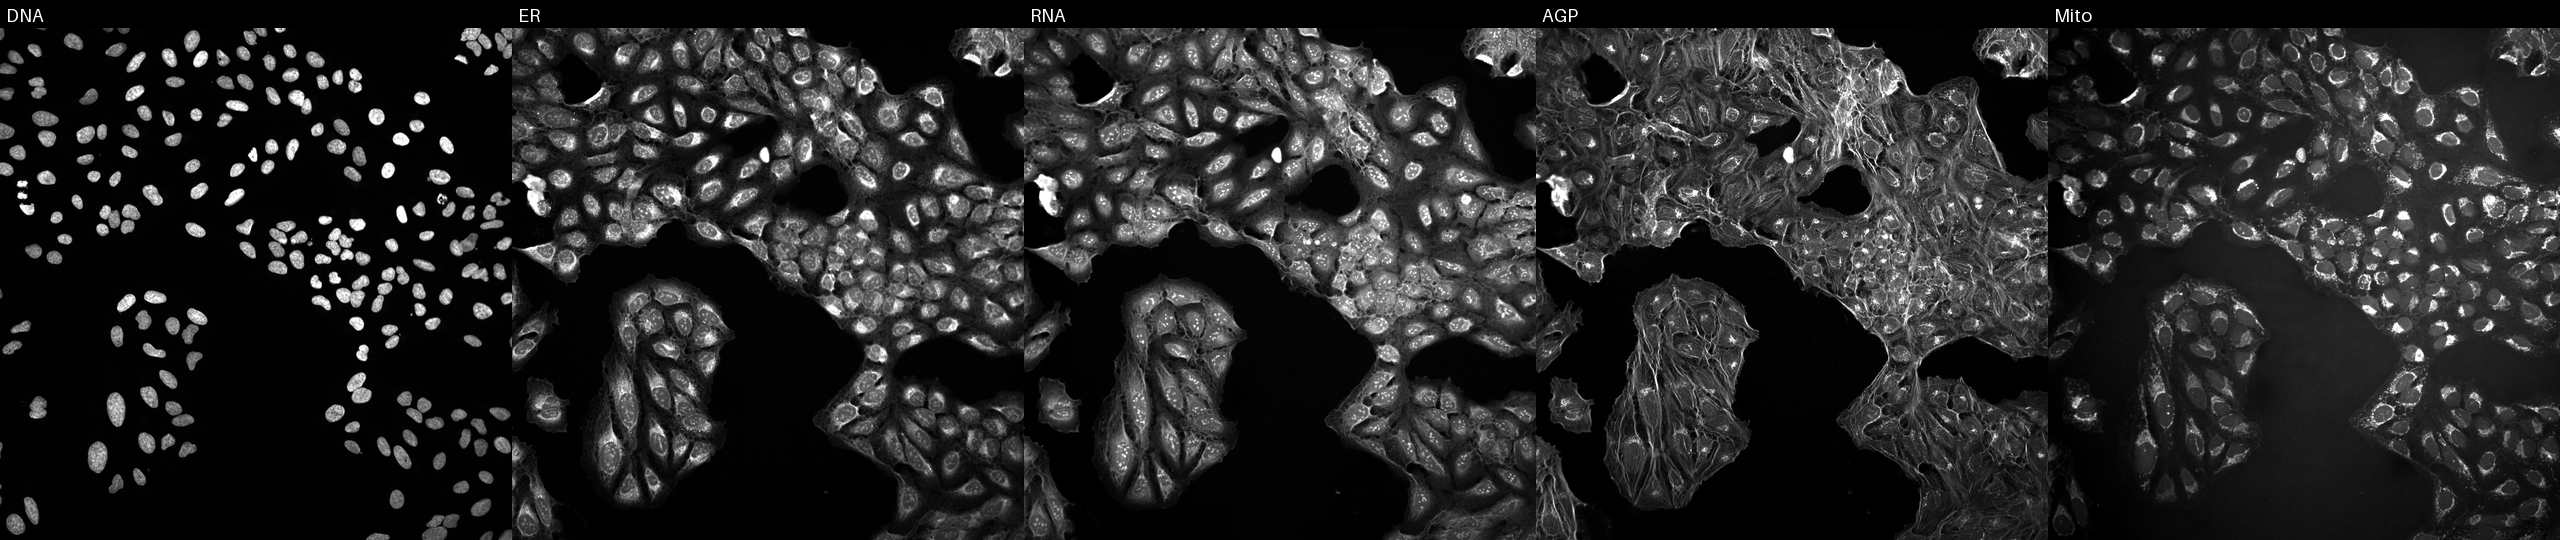
JUMP Cell Painting — COMPOUND plate. U2OS cells in an empty control well (no perturbation) (JUMP id JCP2022_999999). Channels (left→right): DNA (nuclei); ER (endoplasmic reticulum); RNA (nucleoli and cytoplasmic RNA); AGP (actin cytoskeleton, Golgi, and plasma membrane); Mito (mitochondria).